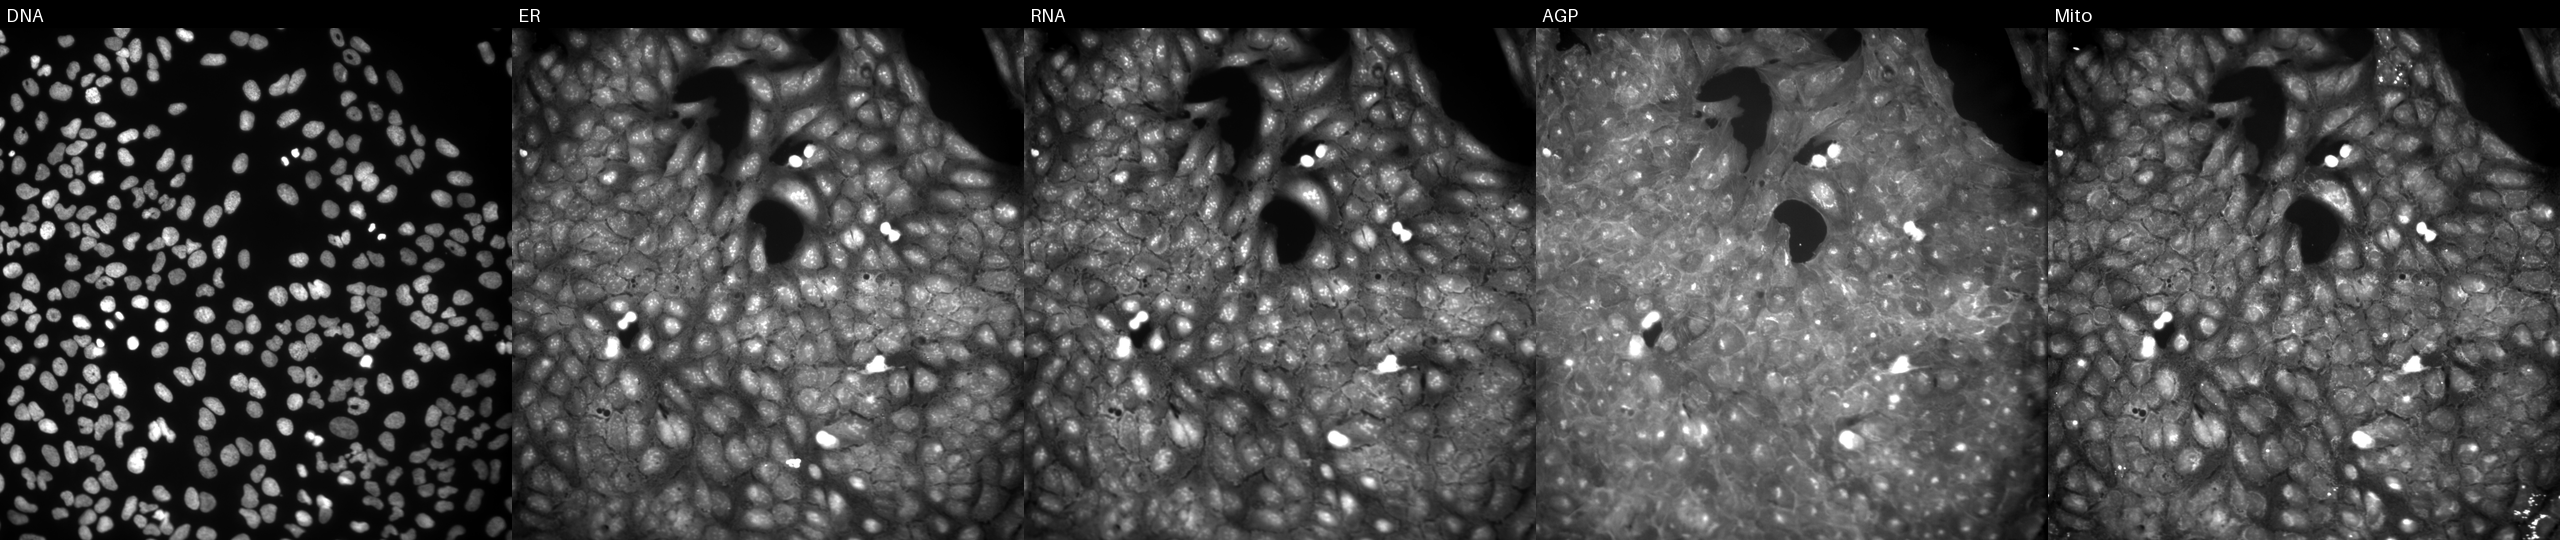
Five-channel Cell Painting image of U2OS cells exposed to DMSO alone as a negative control. The five panels, left to right, show DNA (nuclei); ER (endoplasmic reticulum); RNA (nucleoli and cytoplasmic RNA); AGP (actin cytoskeleton, Golgi, and plasma membrane); Mito (mitochondria).